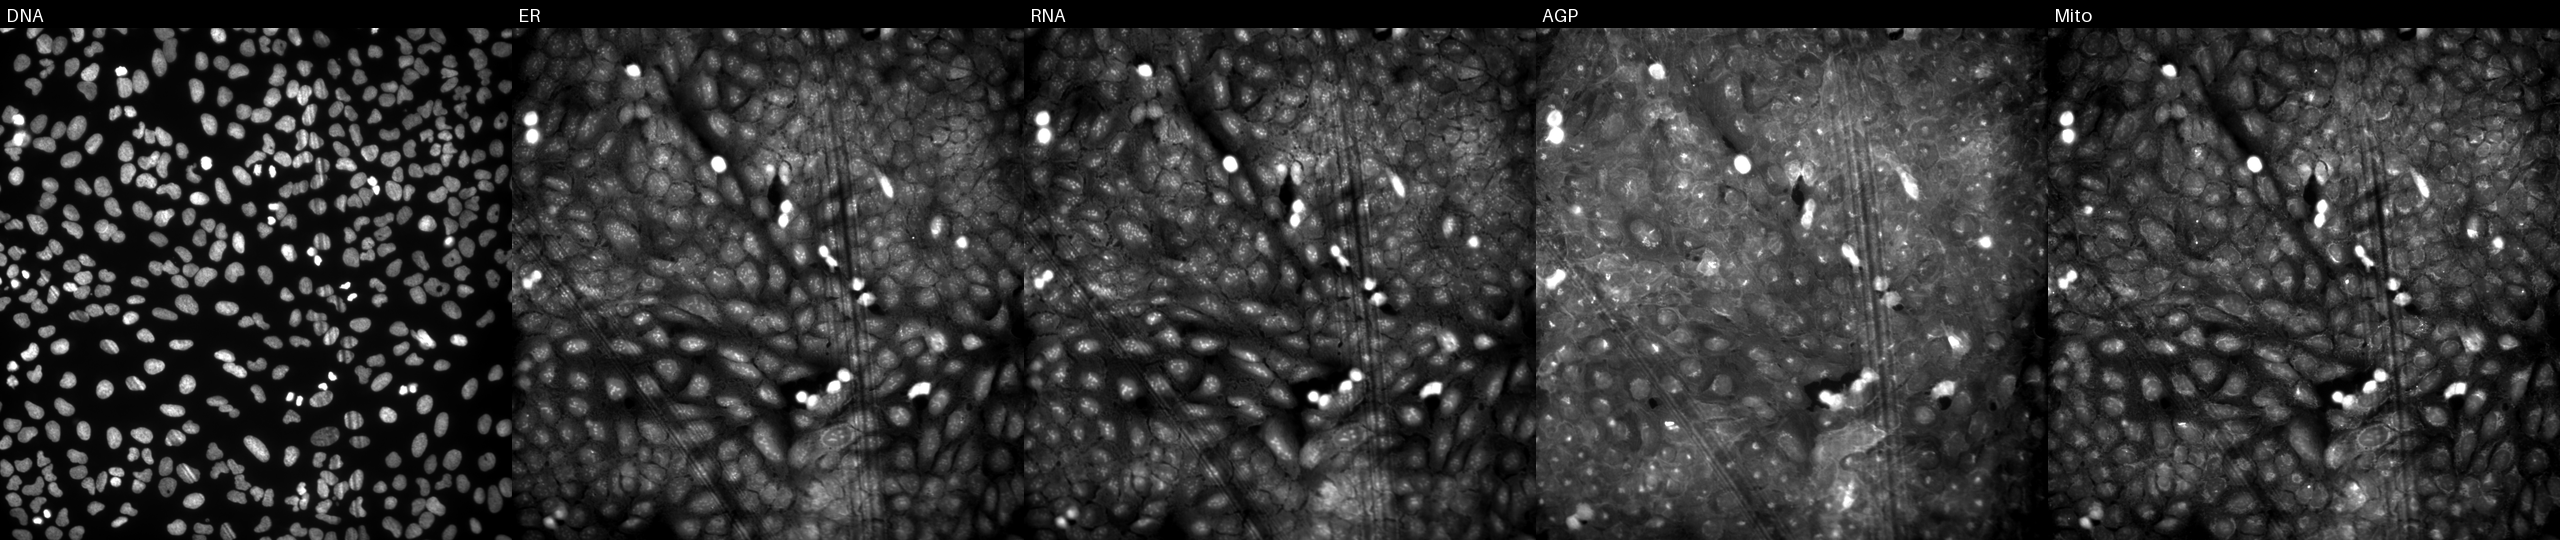
This image strip shows the five Cell Painting channels for a single field of U2OS cells exposed to a small-molecule compound (InChIKey KJPYPBLKSFPWTP-UHFFFAOYSA-N) [SMILES: CCN(CC)CCCNC(=O)C=Cc1ccc2c(c1)OCO2] (JUMP id JCP2022_045055). From left to right: Hoechst 33342, concanavalin A, SYTO 14, phalloidin and WGA, MitoTracker.